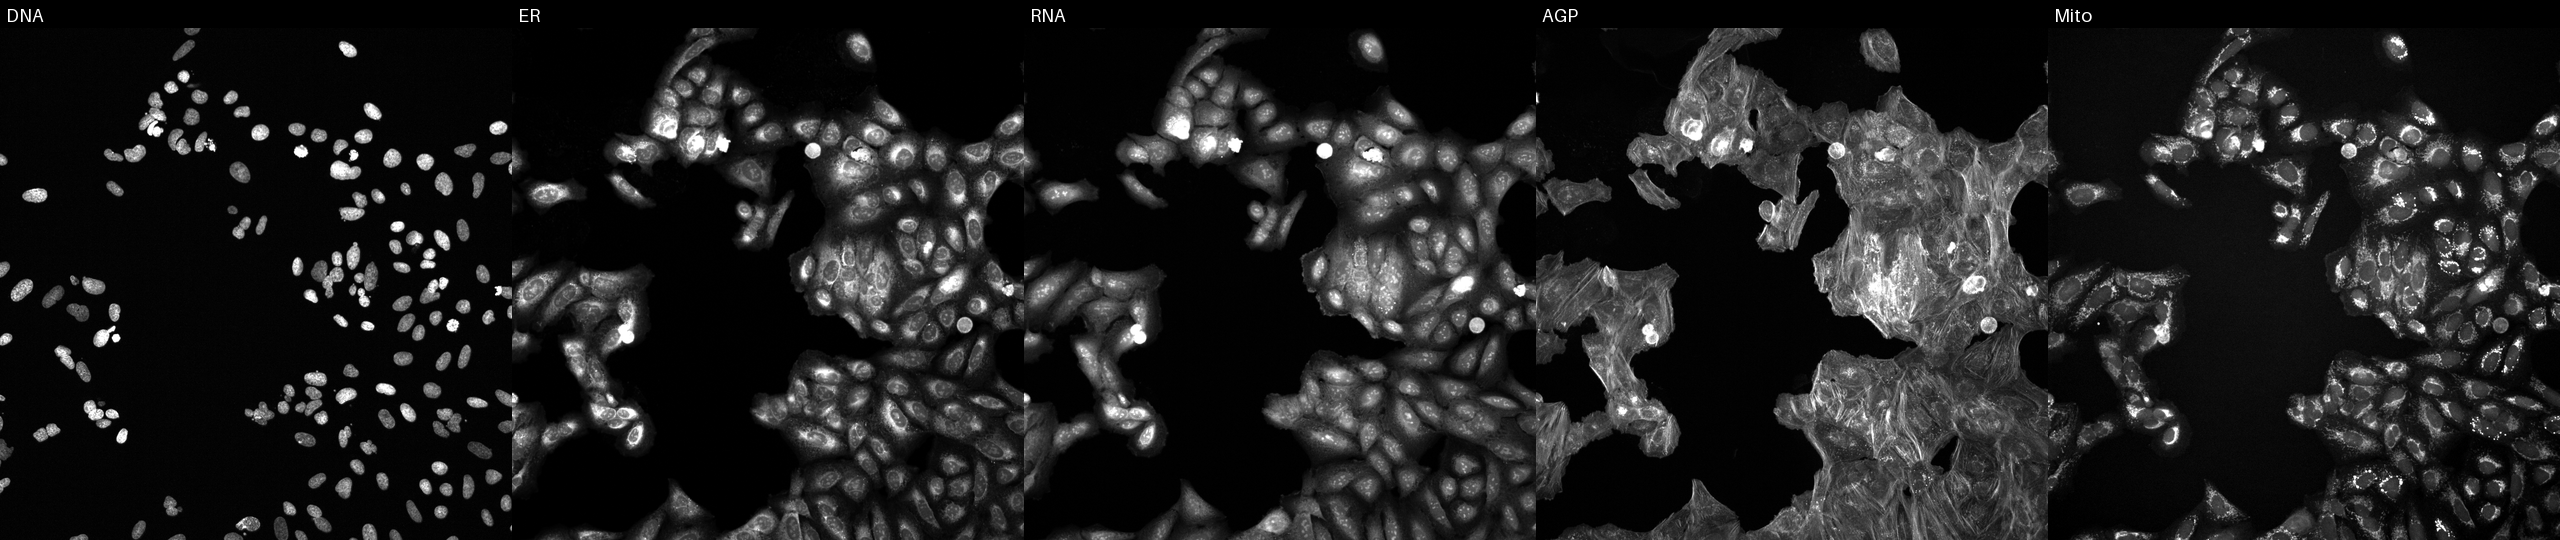
This image strip shows the five Cell Painting channels for a single field of U2OS cells treated with a small-molecule compound (InChIKey MAKMQGKJURAJEN-UHFFFAOYSA-N) (JUMP id JCP2022_052870). Panels show, left to right, Hoechst 33342, concanavalin A, SYTO 14, phalloidin and WGA, MitoTracker. Source 6, plate 110000293081, well G02.